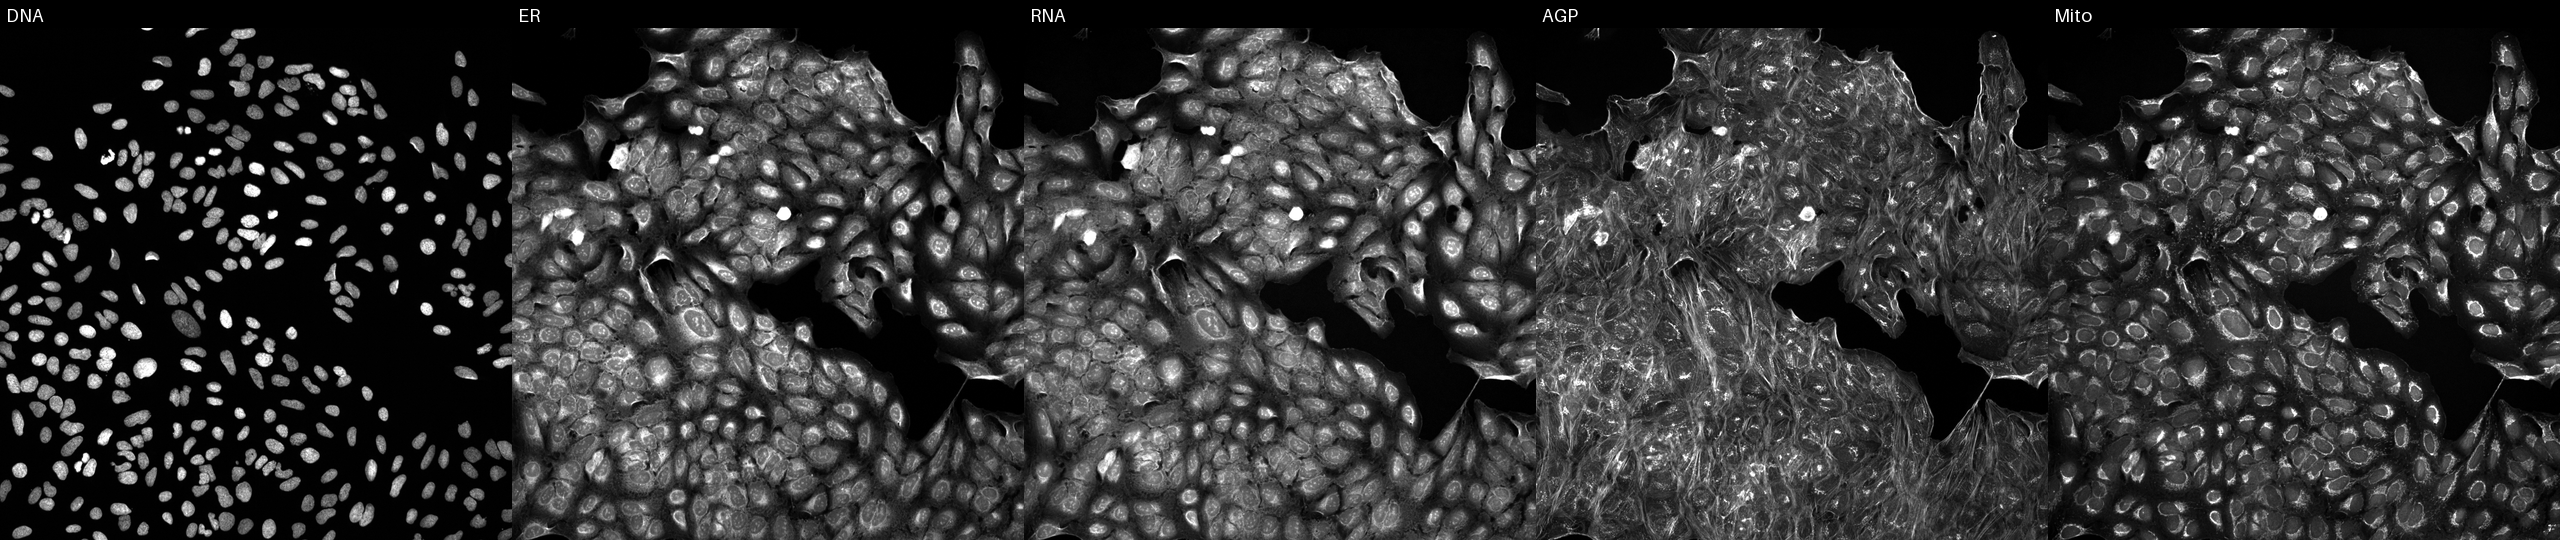
Five-channel Cell Painting image of U2OS cells exposed to a small-molecule compound (InChIKey DHMTURDWPRKSOA-UHFFFAOYSA-N). Channels (left→right): DNA, ER, RNA, AGP, and Mito. Source 5, plate ACPJUM012, well N08.